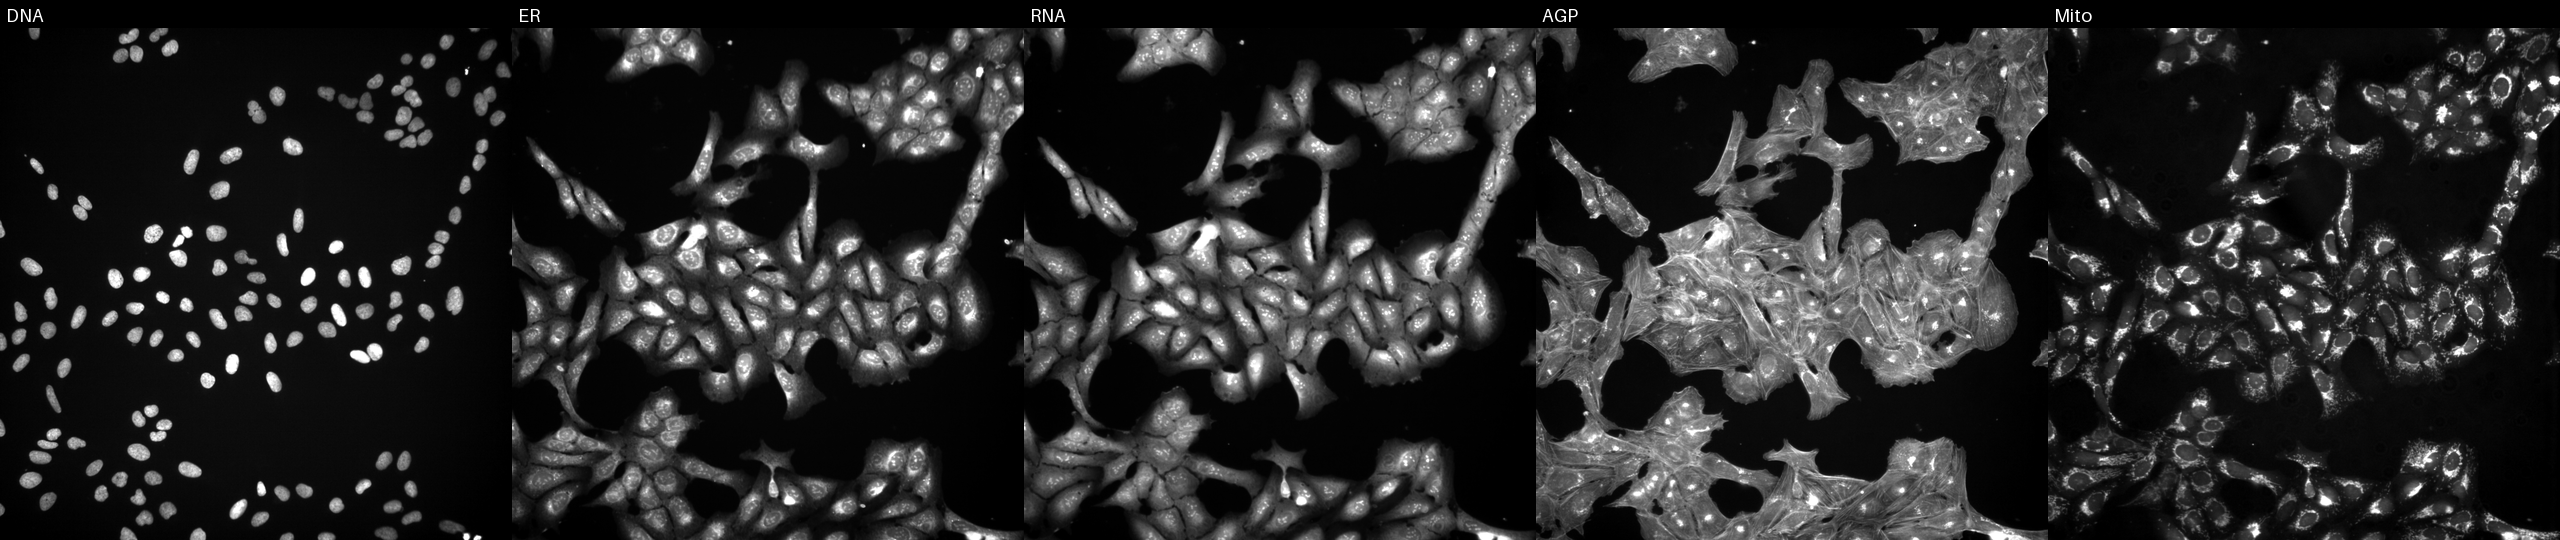
JUMP Cell Painting — TARGET2 plate. U2OS cells perturbed with a small-molecule compound (InChIKey DTGLZDAWLRGWQN-UHFFFAOYSA-N) [SMILES: CC(=O)Oc1cc2c(s1)CCN(C(C(=O)C1CC1)c1ccccc1F)C2]. The five panels, left to right, show DNA, ER, RNA, AGP, and Mito. Source 3, plate JCPQC053, well O07.